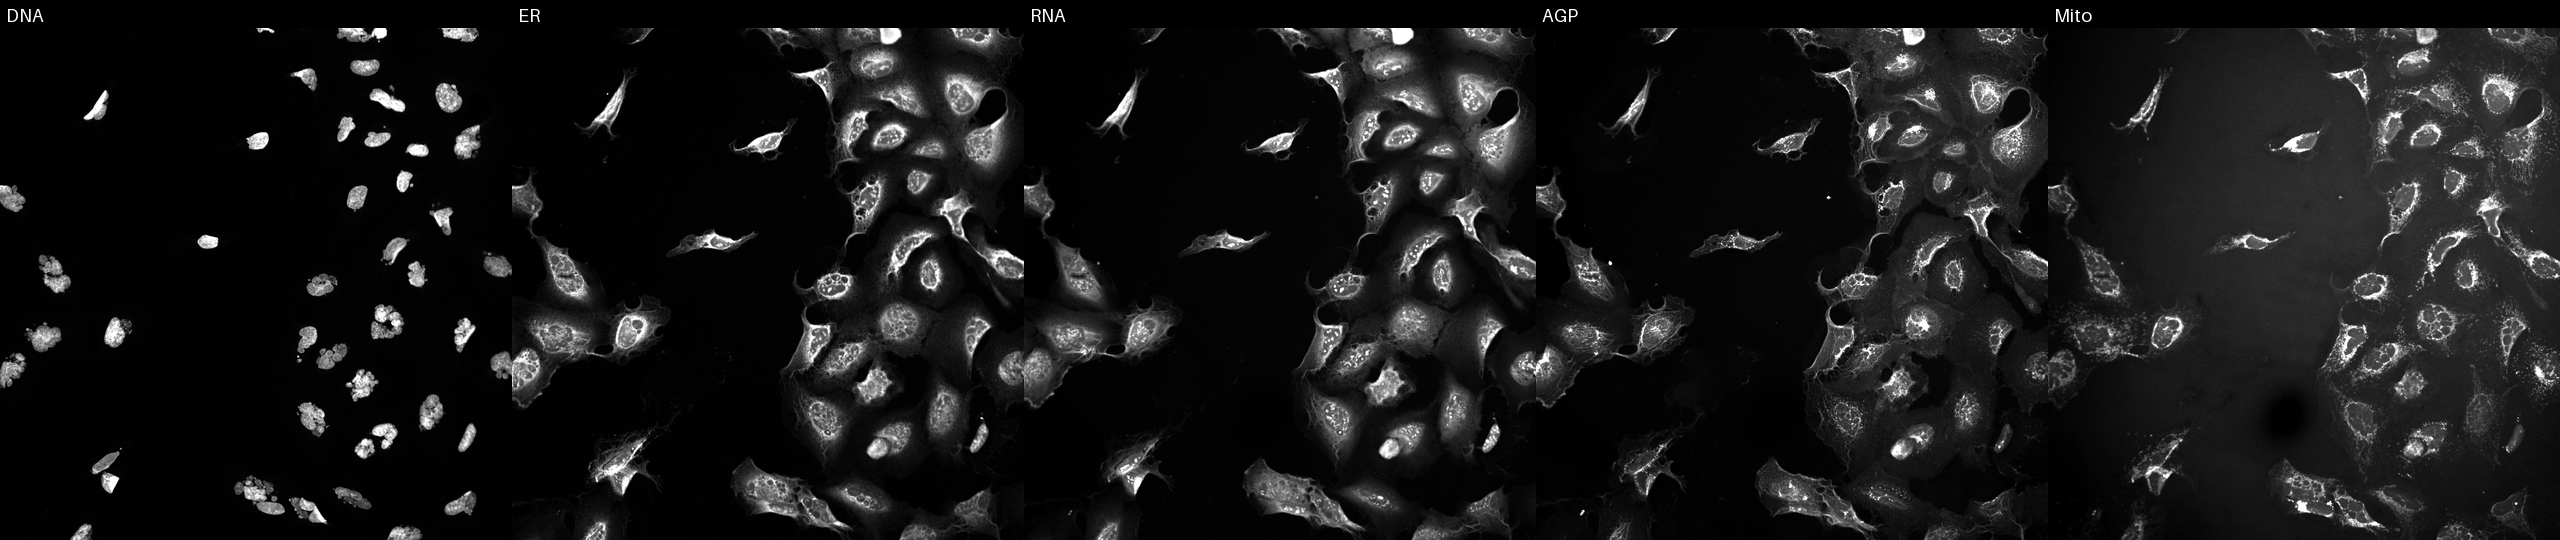
Five-channel Cell Painting image of U2OS cells treated with AMG900 (positive-control compound). Panels show, left to right, DNA (nuclei); ER (endoplasmic reticulum); RNA (nucleoli and cytoplasmic RNA); AGP (actin cytoskeleton, Golgi, and plasma membrane); Mito (mitochondria). Source 10, plate Dest210803-153958, well L15.